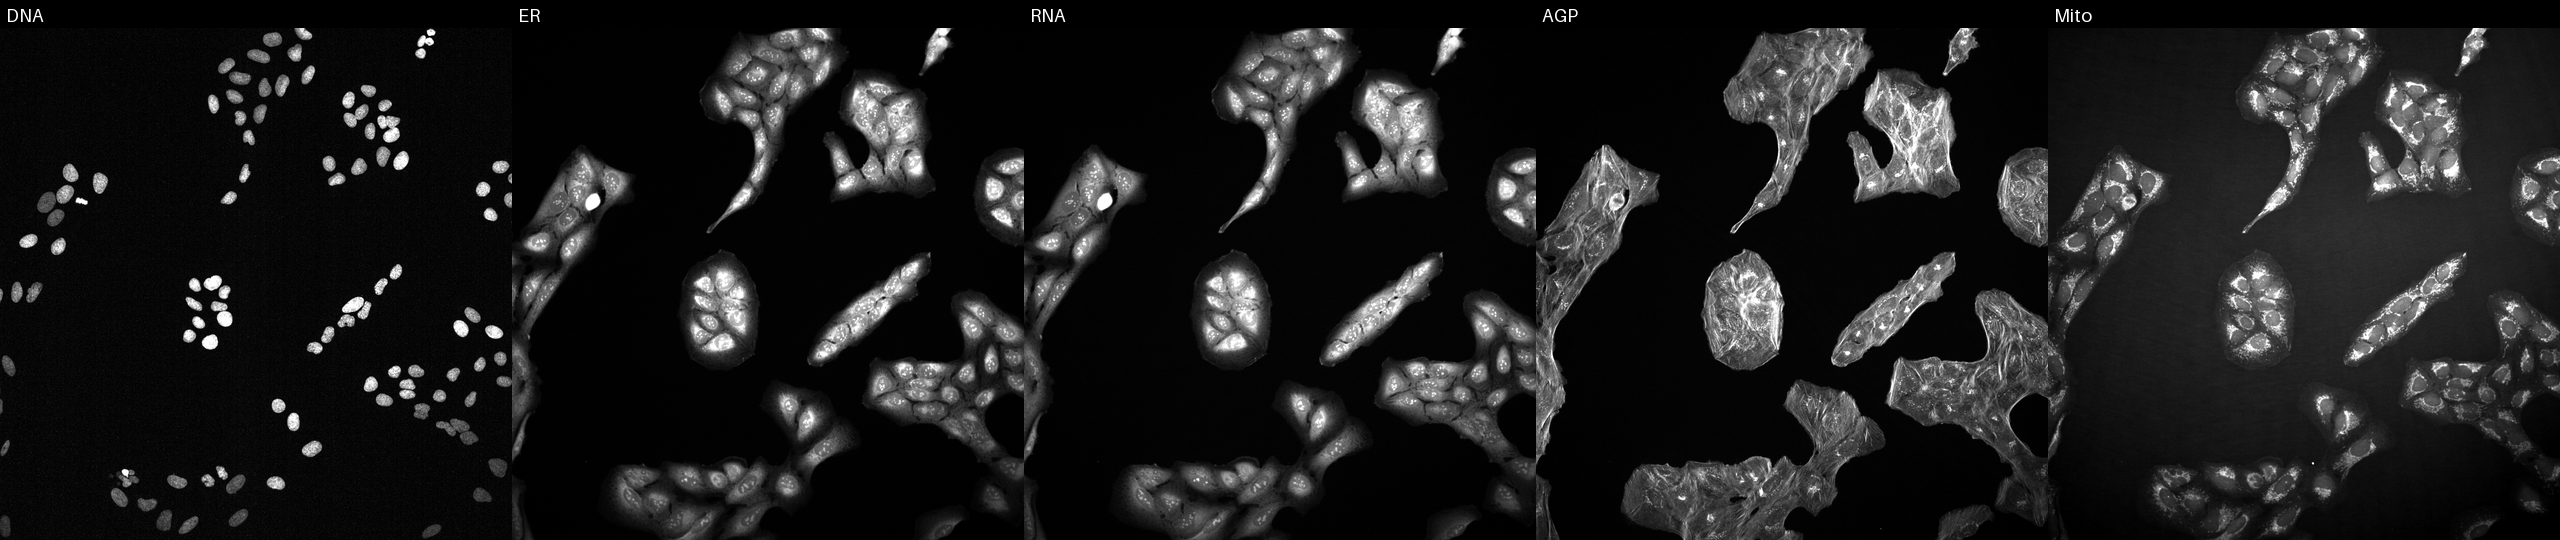
This image strip shows the five Cell Painting channels for a single field of U2OS cells exposed to a small-molecule compound (InChIKey AZYDQCGCBQYFSE-UHFFFAOYSA-N). Channels (left→right): DNA (nuclei); ER (endoplasmic reticulum); RNA (nucleoli and cytoplasmic RNA); AGP (actin cytoskeleton, Golgi, and plasma membrane); Mito (mitochondria).